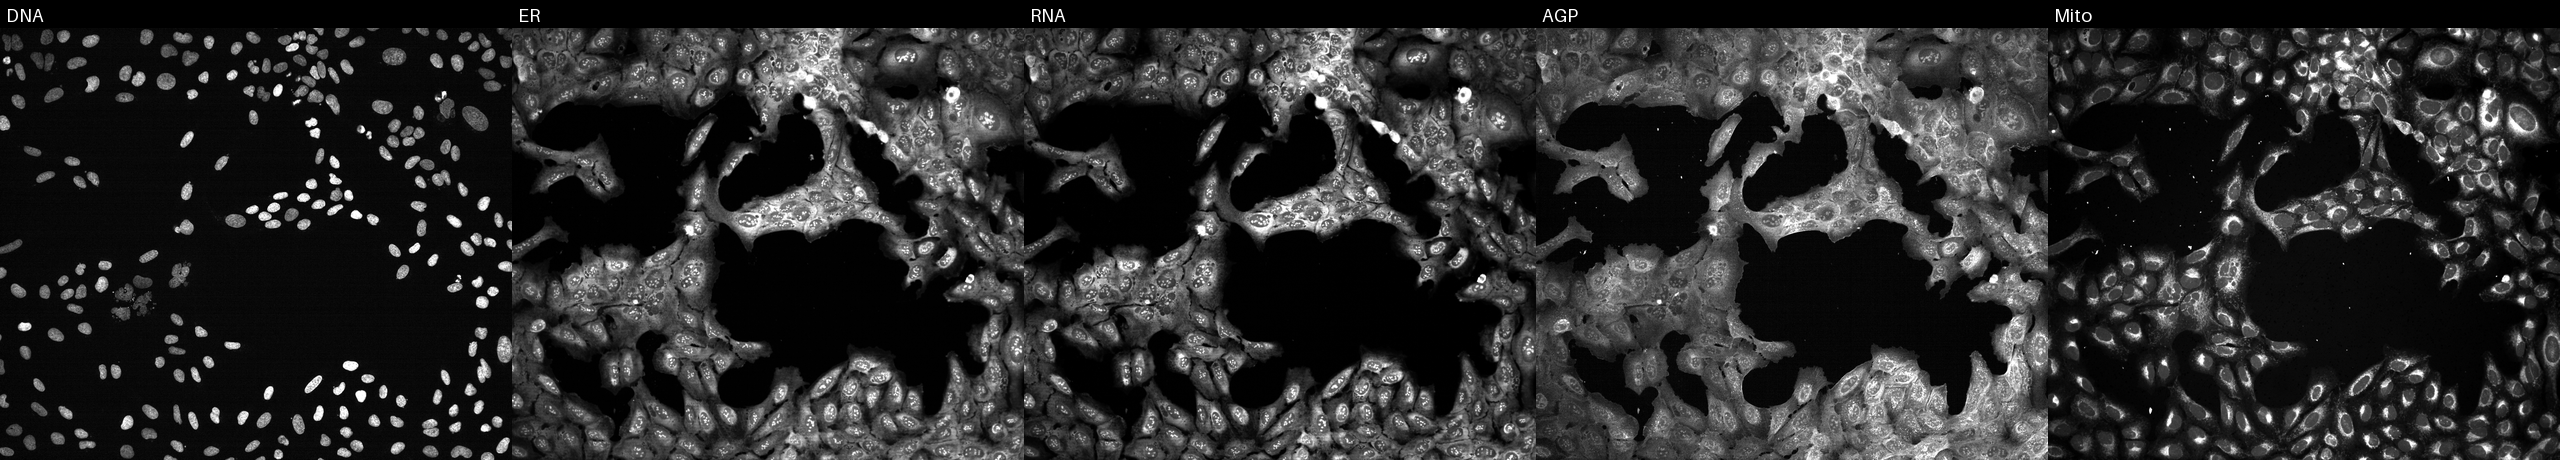
JUMP Cell Painting — CRISPR plate. U2OS cells with EBI3 knocked out by CRISPR (JUMP id JCP2022_801983). From left to right: DNA (nuclei); ER (endoplasmic reticulum); RNA (nucleoli and cytoplasmic RNA); AGP (actin cytoskeleton, Golgi, and plasma membrane); Mito (mitochondria).